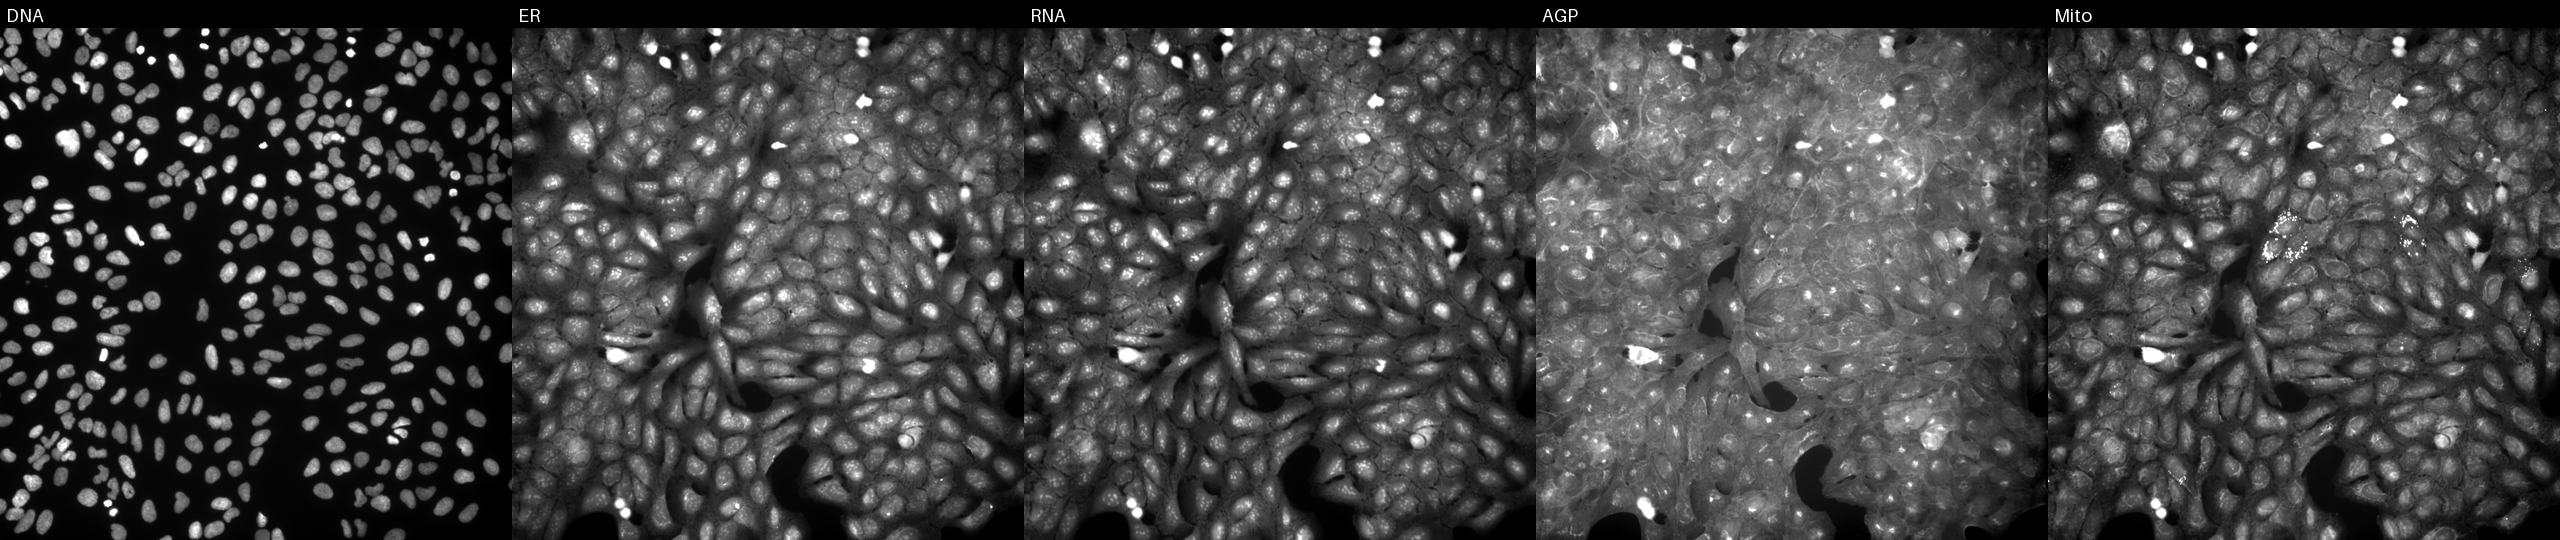
Channels (left→right): DNA, ER, RNA, AGP, and Mito. U2OS osteosarcoma cells perturbed with a small-molecule compound. Cell Painting assay, JUMP-CP dataset.